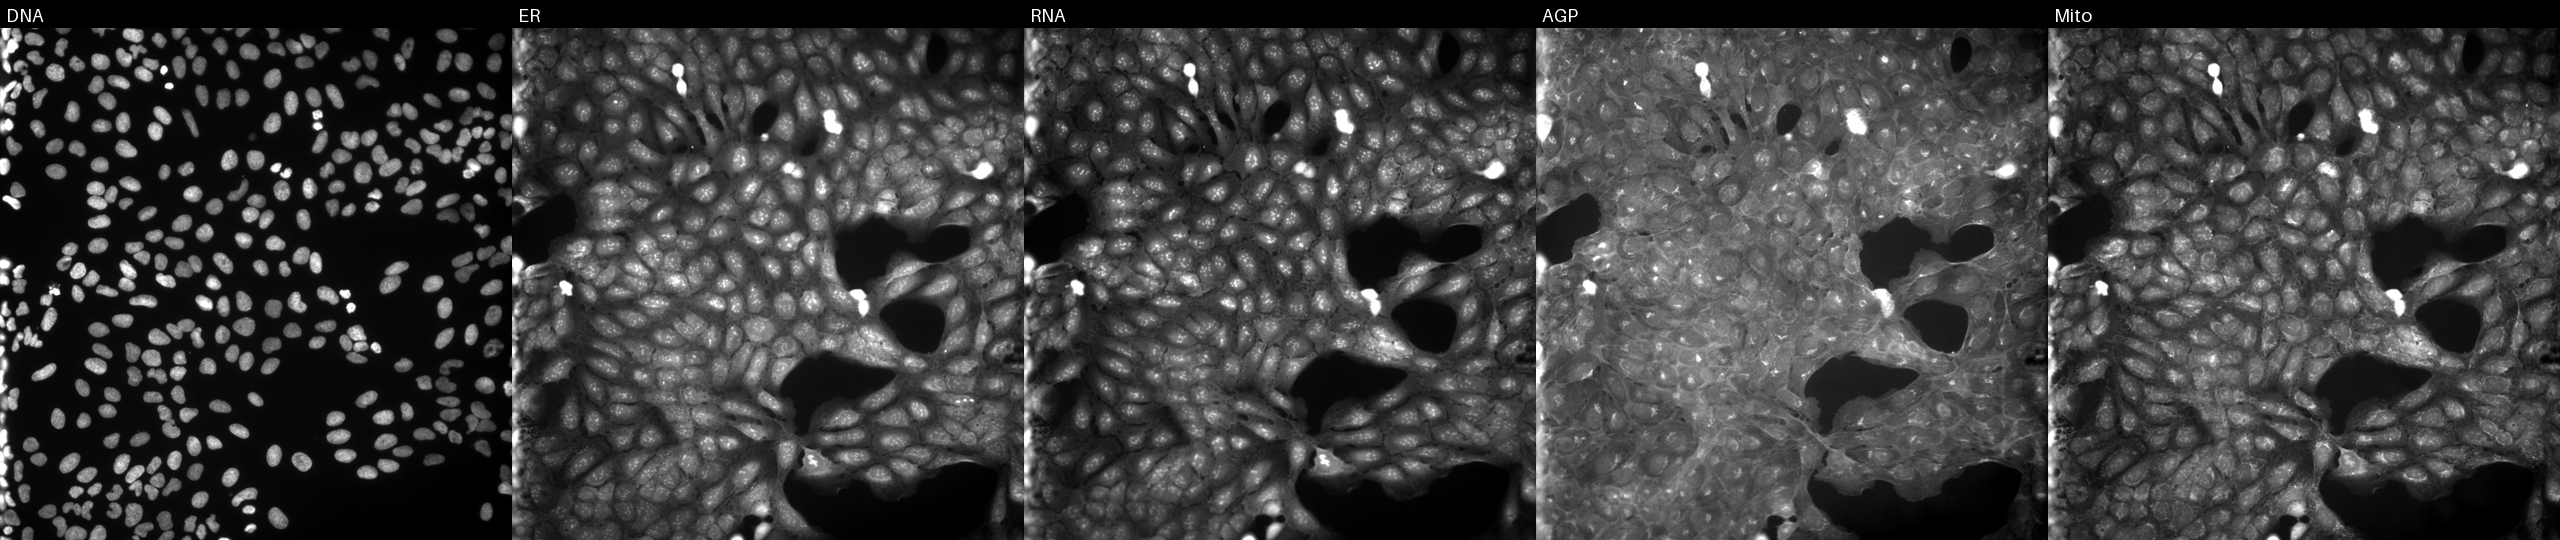
Five-channel Cell Painting image of U2OS cells perturbed with a small-molecule compound (InChIKey NQBGFGFQNAOPIR-UHFFFAOYSA-N). Panels show, left to right, DNA (nuclei); ER (endoplasmic reticulum); RNA (nucleoli and cytoplasmic RNA); AGP (actin cytoskeleton, Golgi, and plasma membrane); Mito (mitochondria).